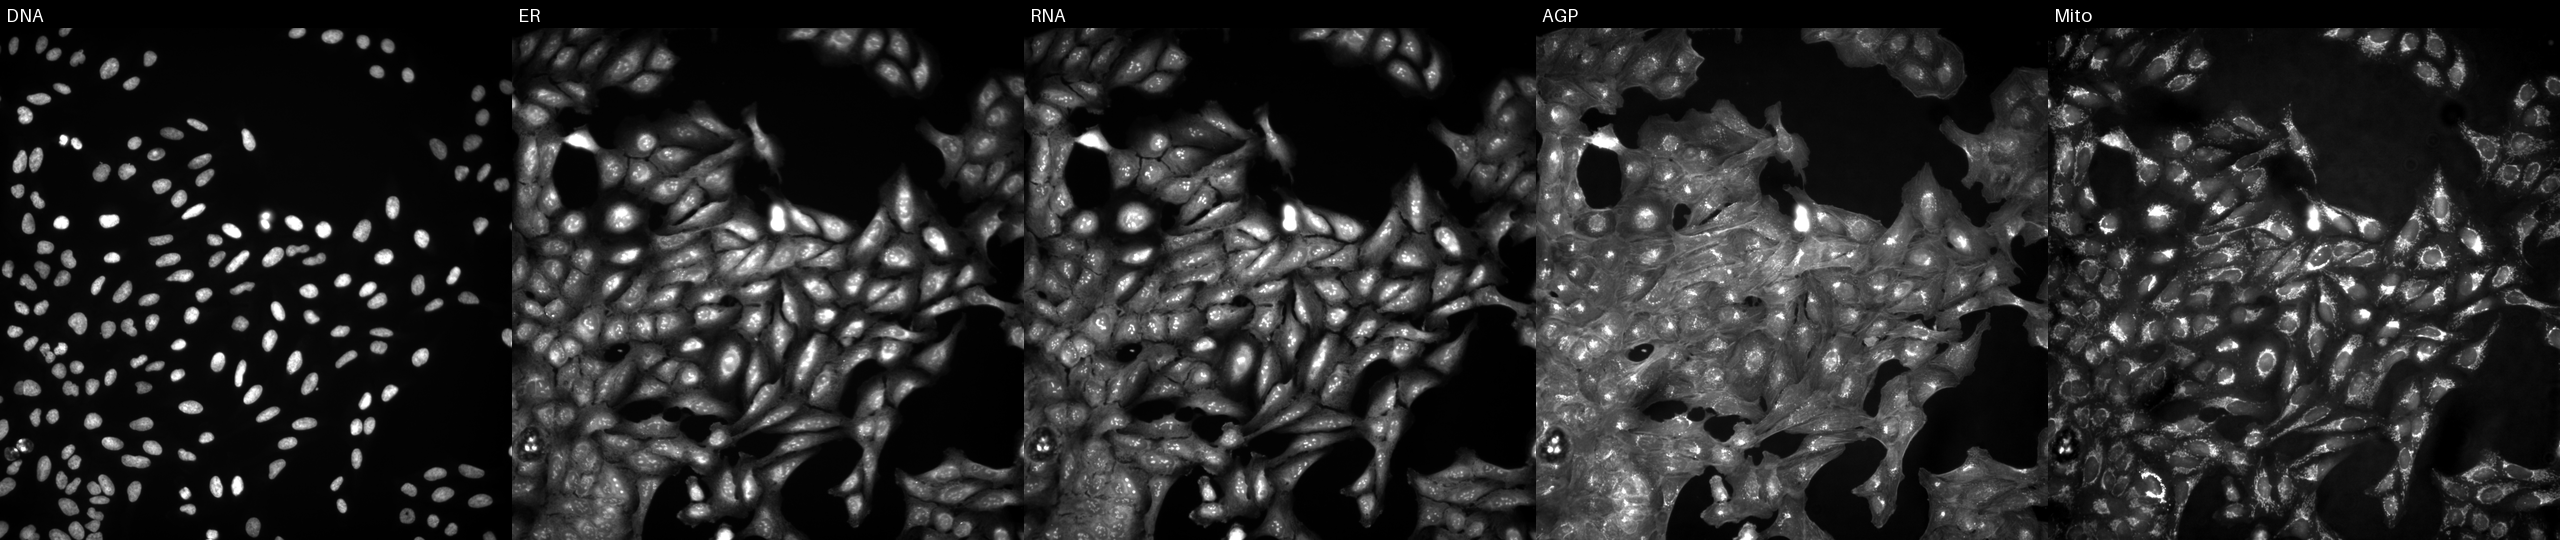
From left to right: DNA, ER, RNA, AGP, and Mito. U2OS osteosarcoma cells untreated (empty-well control) (JUMP id JCP2022_999999). Cell Painting assay, JUMP-CP dataset.